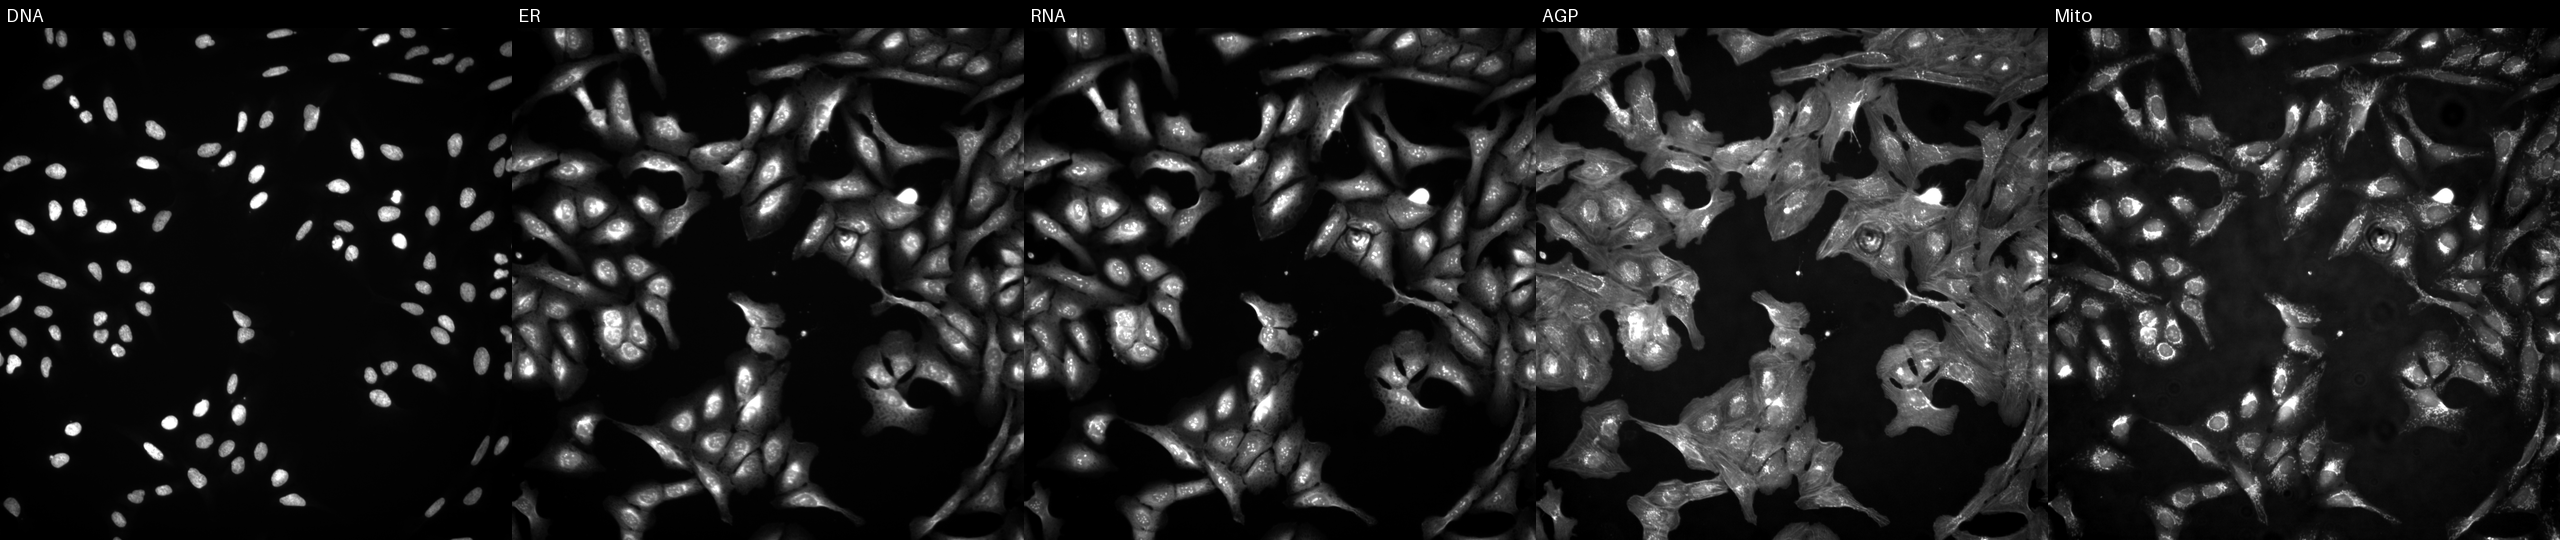
U2OS cells, Cell Painting assay, transduced with an ORF construct for CSK (JUMP id JCP2022_913630). Panels show, left to right, DNA (nuclei); ER (endoplasmic reticulum); RNA (nucleoli and cytoplasmic RNA); AGP (actin cytoskeleton, Golgi, and plasma membrane); Mito (mitochondria). Each panel is percentile-stretched 16-bit fluorescence. Source 4, plate BR00123945, well A14.